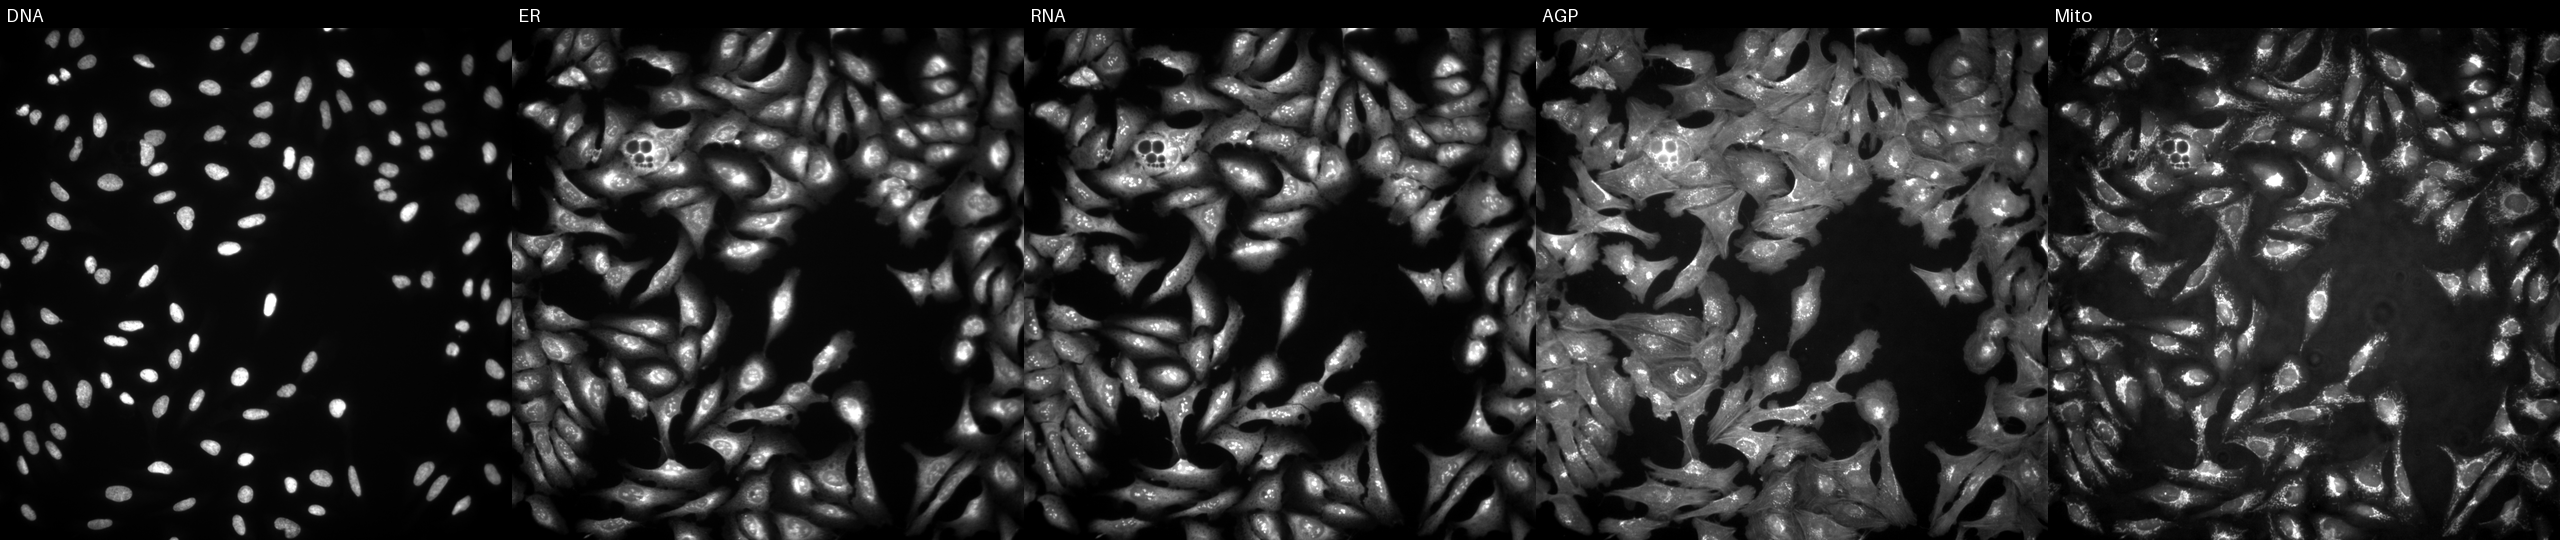
From left to right: Hoechst 33342, concanavalin A, SYTO 14, phalloidin and WGA, MitoTracker. U2OS osteosarcoma cells overexpressing HNMT via ORF transduction (JUMP id JCP2022_914448). Cell Painting assay, JUMP-CP dataset.